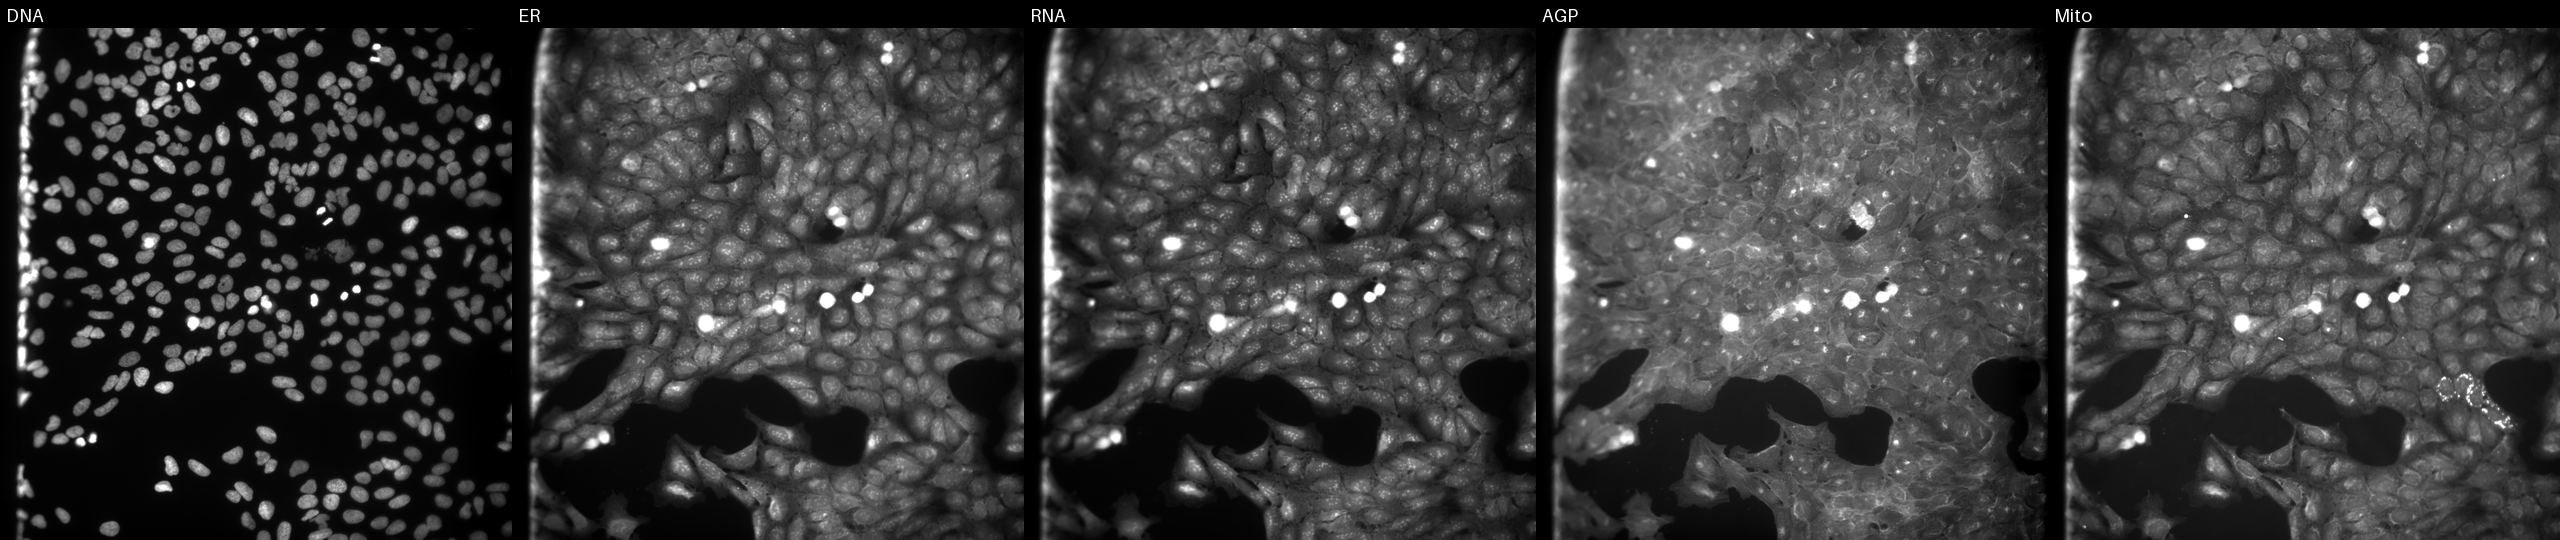
Five-channel Cell Painting image of U2OS cells exposed to the positive-control compound dexamethasone. The five panels, left to right, show DNA, ER, RNA, AGP, and Mito.